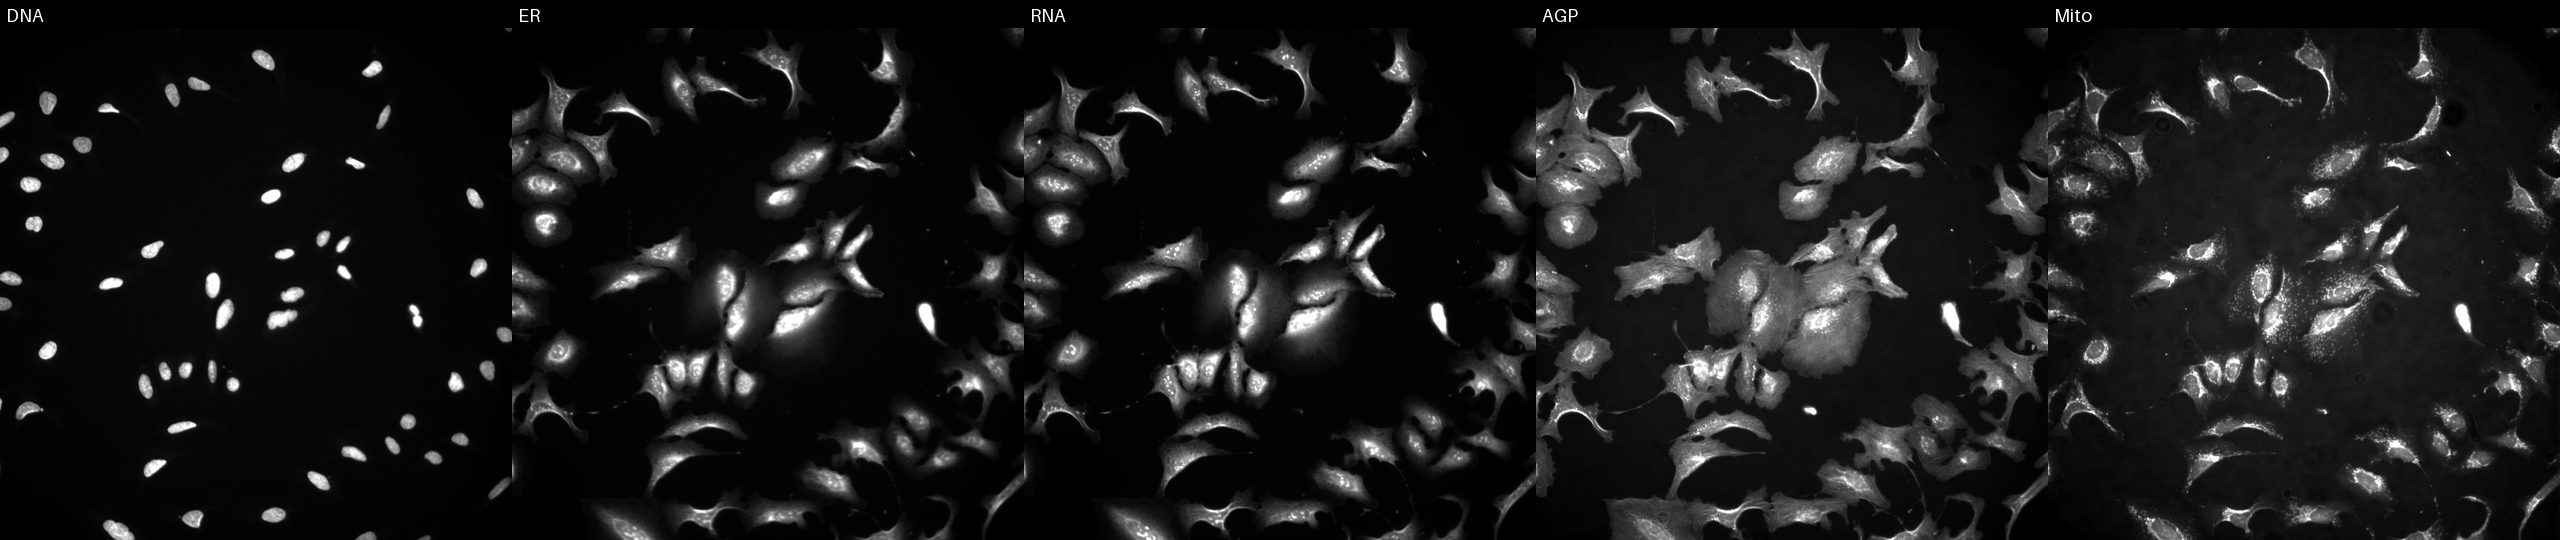
U2OS cells, Cell Painting assay, overexpressing SLC25A16 via ORF transduction (JUMP id JCP2022_913048). From left to right: DNA, ER, RNA, AGP, and Mito. Each panel is percentile-stretched 16-bit fluorescence. Source 4, plate BR00124787, well O16.